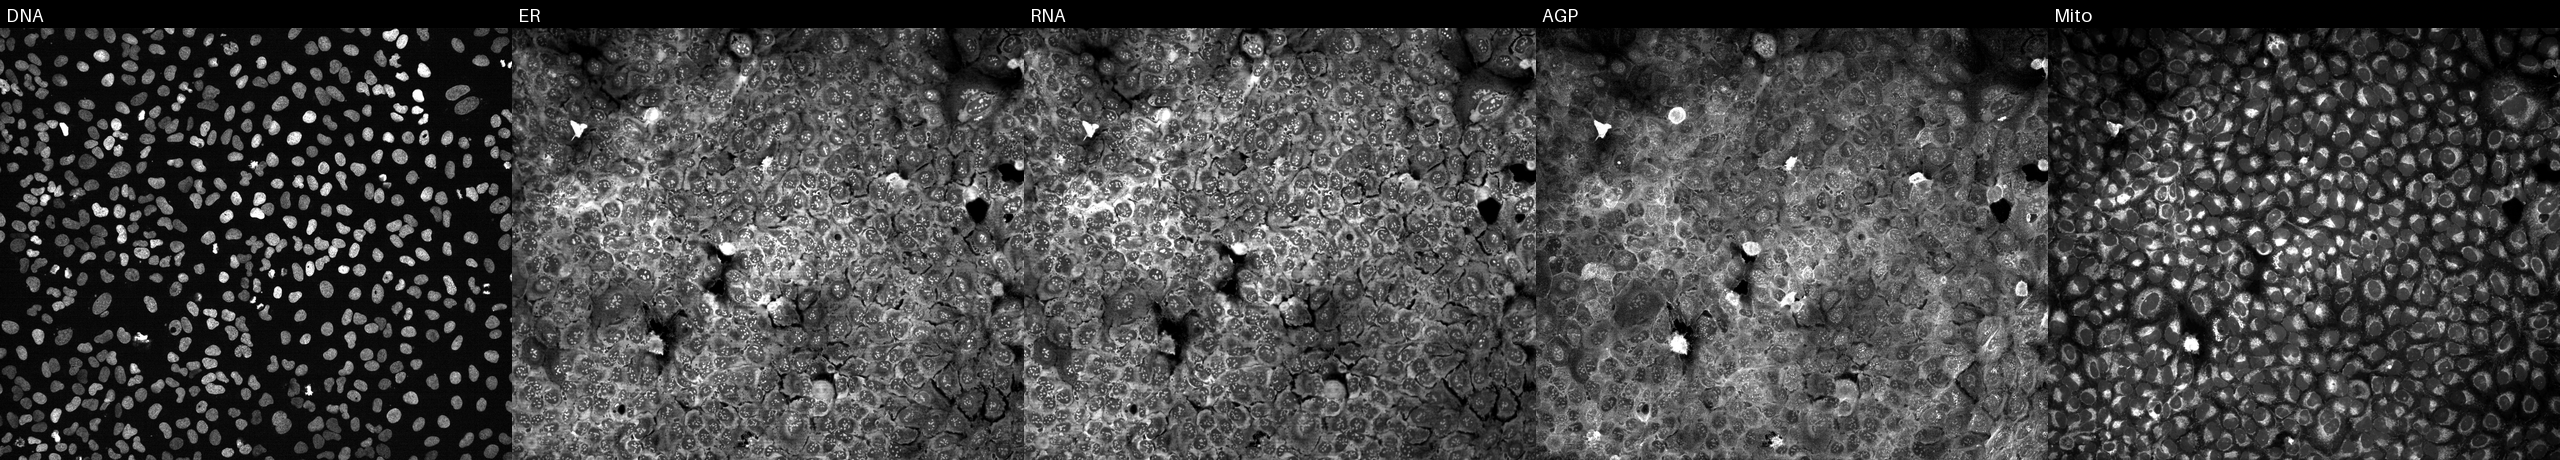
High-content fluorescence microscopy (Cell Painting). Cell line: U2OS. Perturbation: with TNFRSF11A knocked out by CRISPR. From left to right: DNA, ER, RNA, AGP, and Mito.